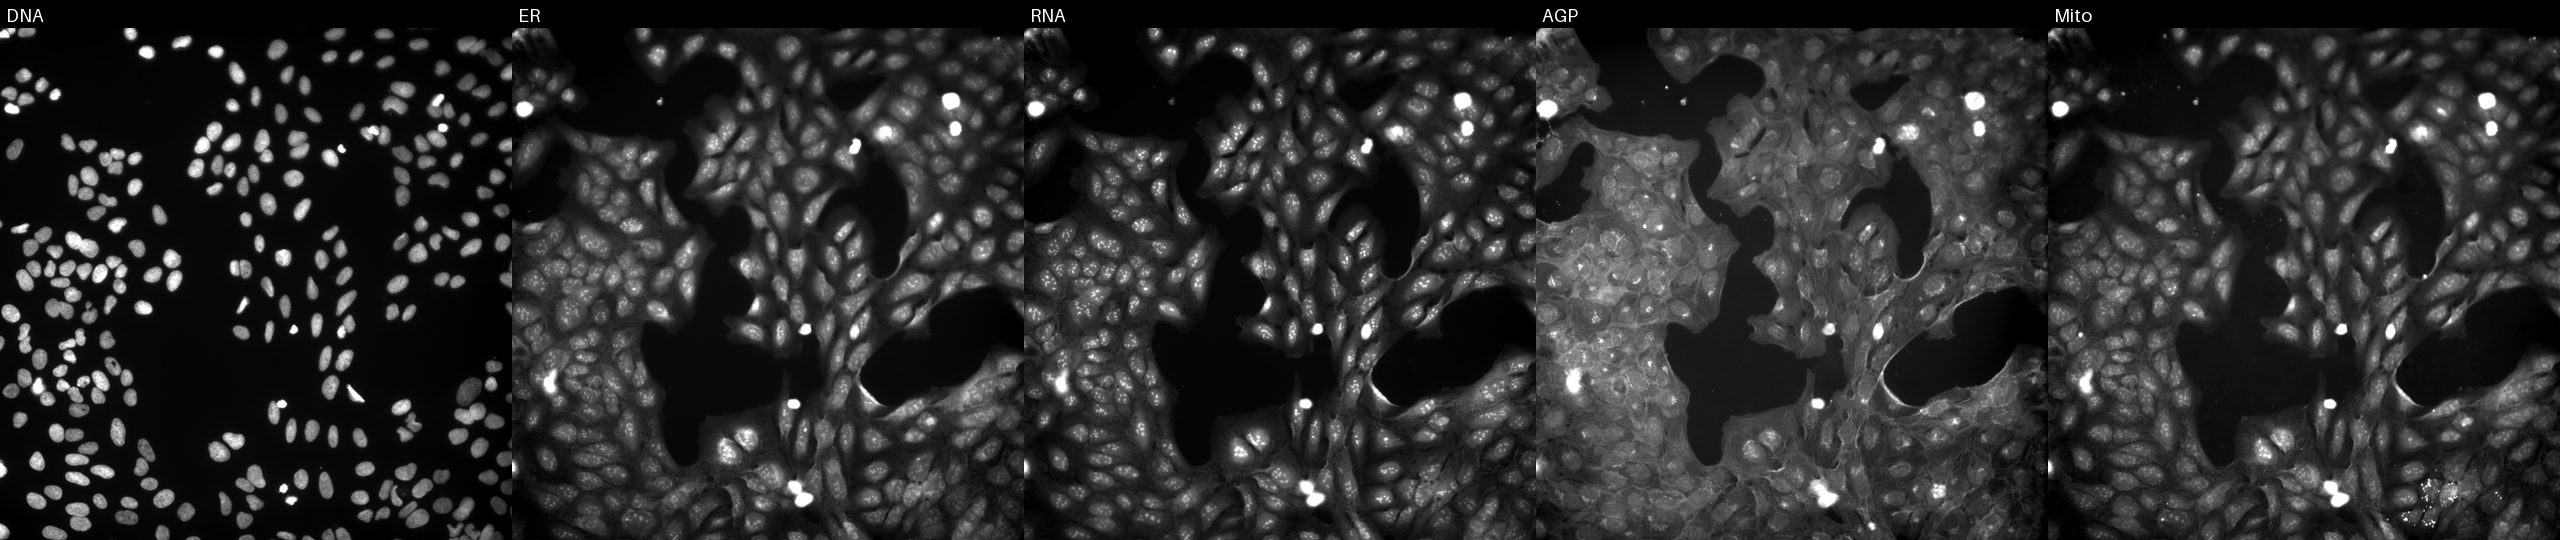
JUMP Cell Painting — COMPOUND plate. U2OS cells treated with a small-molecule compound (InChIKey QFCITOQUKIFZGA-UHFFFAOYSA-N) [SMILES: COC(=O)c1ccc(-n2nnnc2SCc2ccccc2OC)cc1]. Channels (left→right): Hoechst 33342, concanavalin A, SYTO 14, phalloidin and WGA, MitoTracker. Source 9, plate GR00003381, well AF13.